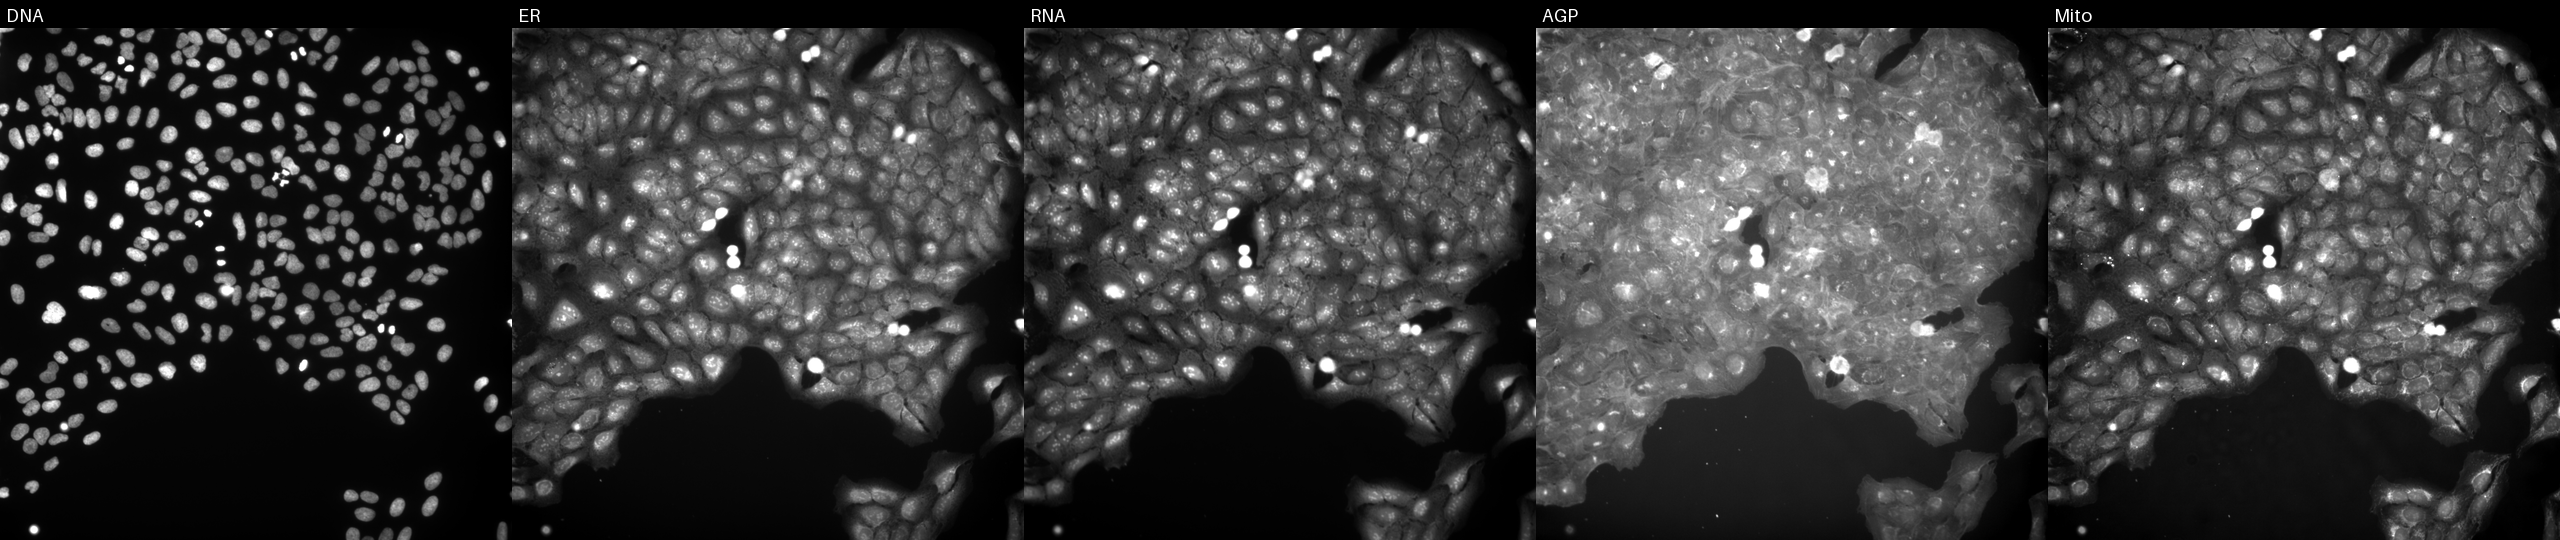
This image strip shows the five Cell Painting channels for a single field of U2OS cells perturbed with a small-molecule compound (InChIKey SCDHFNRHFJVGLZ-UHFFFAOYSA-N) (JUMP id JCP2022_082223). Channels (left→right): DNA, ER, RNA, AGP, and Mito. Source 9, plate GR00003381, well Q18.